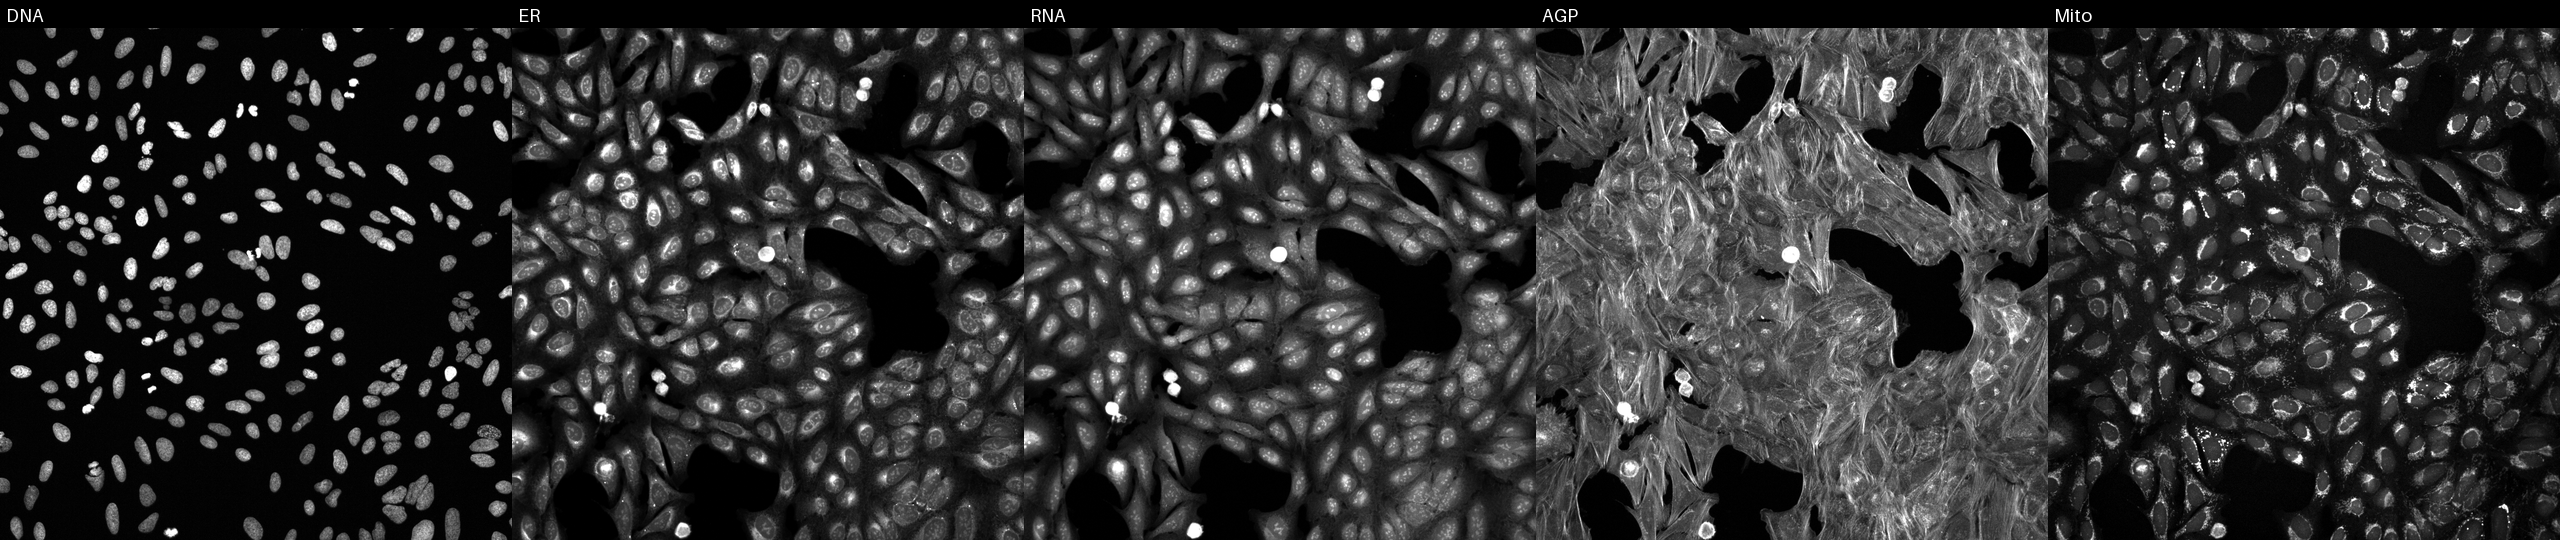
From left to right: Hoechst 33342, concanavalin A, SYTO 14, phalloidin and WGA, MitoTracker. U2OS osteosarcoma cells exposed to a small-molecule compound (InChIKey MPTKBSWKZBSGDW-UHFFFAOYSA-N). Cell Painting assay, JUMP-CP dataset.